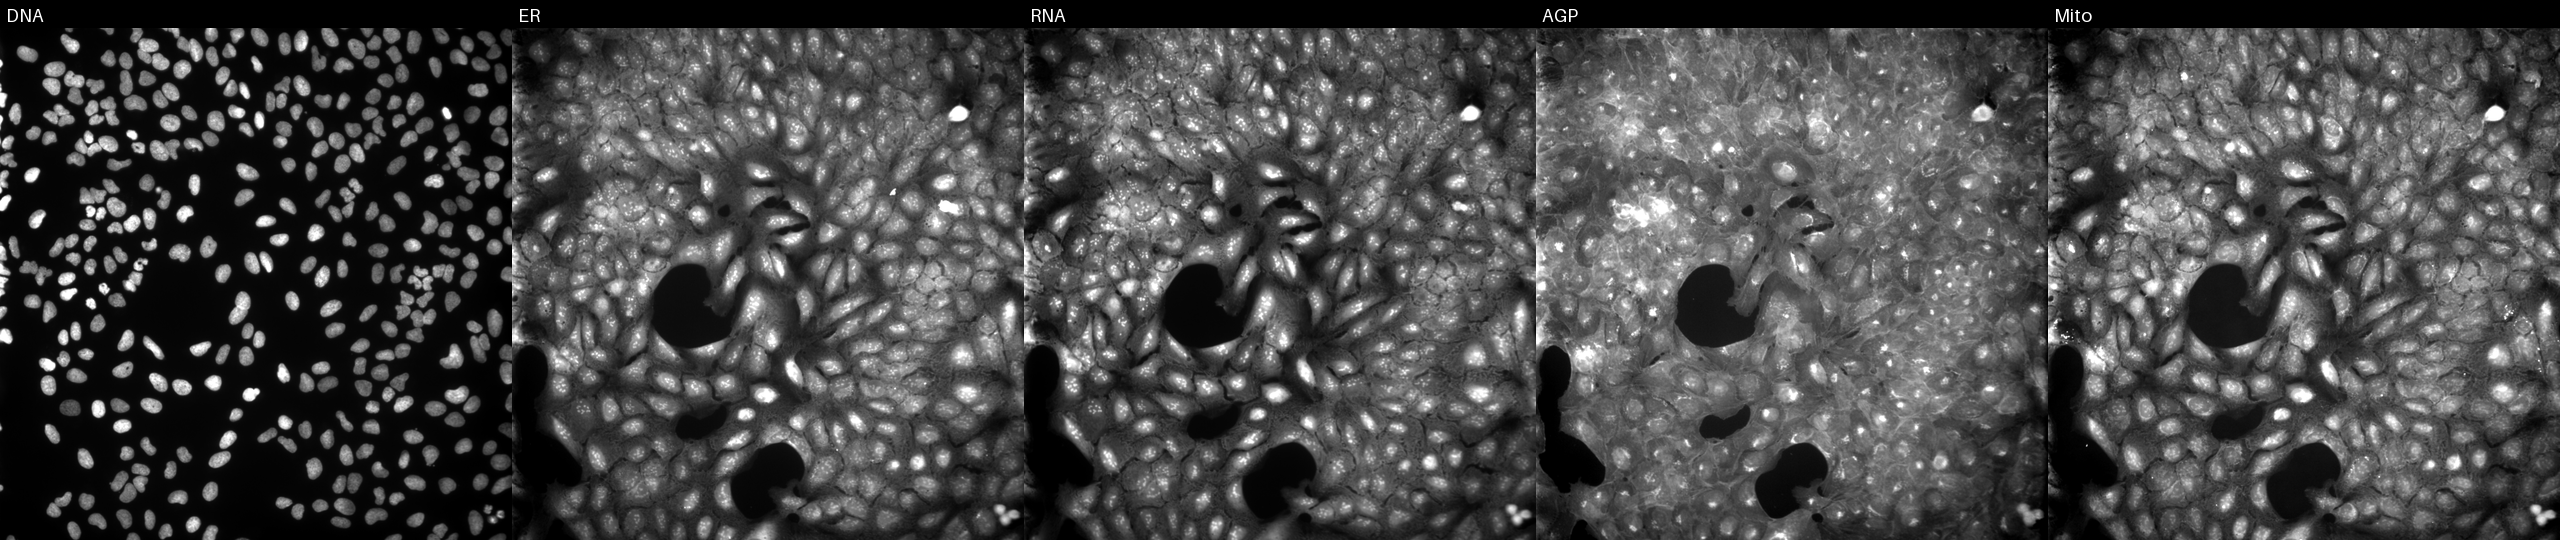
JUMP Cell Painting — COMPOUND plate. U2OS cells exposed to the positive-control compound aloxistatin (JUMP id JCP2022_085227). From left to right: DNA (nuclei); ER (endoplasmic reticulum); RNA (nucleoli and cytoplasmic RNA); AGP (actin cytoskeleton, Golgi, and plasma membrane); Mito (mitochondria).